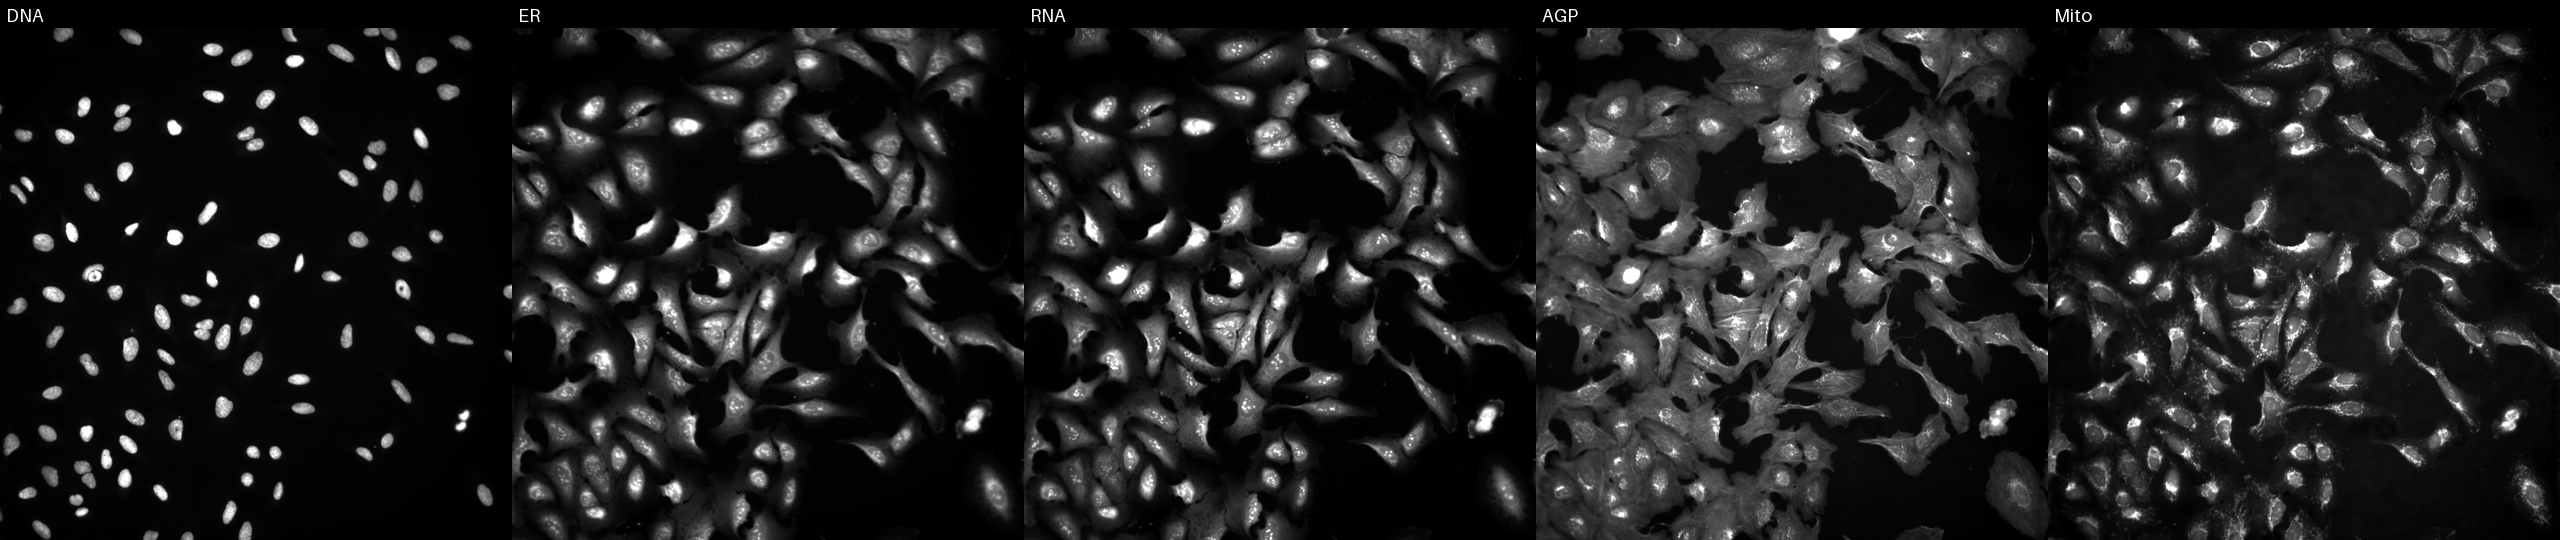
Channels (left→right): Hoechst 33342, concanavalin A, SYTO 14, phalloidin and WGA, MitoTracker. U2OS osteosarcoma cells transduced with an ORF construct for ROCK2 (JUMP id JCP2022_910606). Cell Painting assay, JUMP-CP dataset.